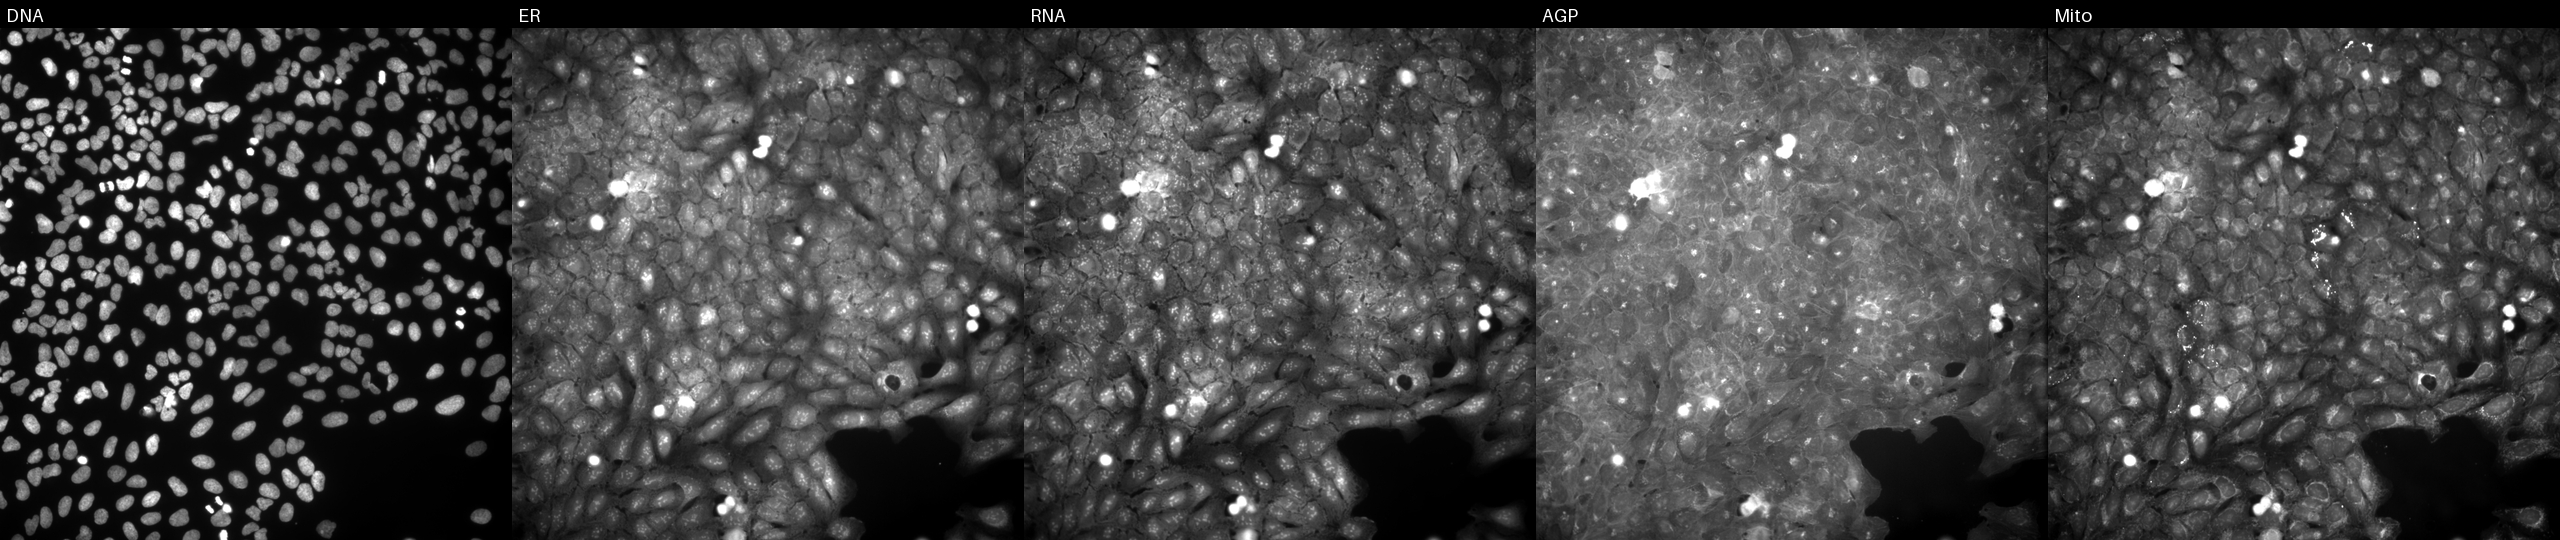
This image strip shows the five Cell Painting channels for a single field of U2OS cells exposed to the positive-control compound quinidine (JUMP id JCP2022_050797). Channels (left→right): DNA (nuclei); ER (endoplasmic reticulum); RNA (nucleoli and cytoplasmic RNA); AGP (actin cytoskeleton, Golgi, and plasma membrane); Mito (mitochondria).